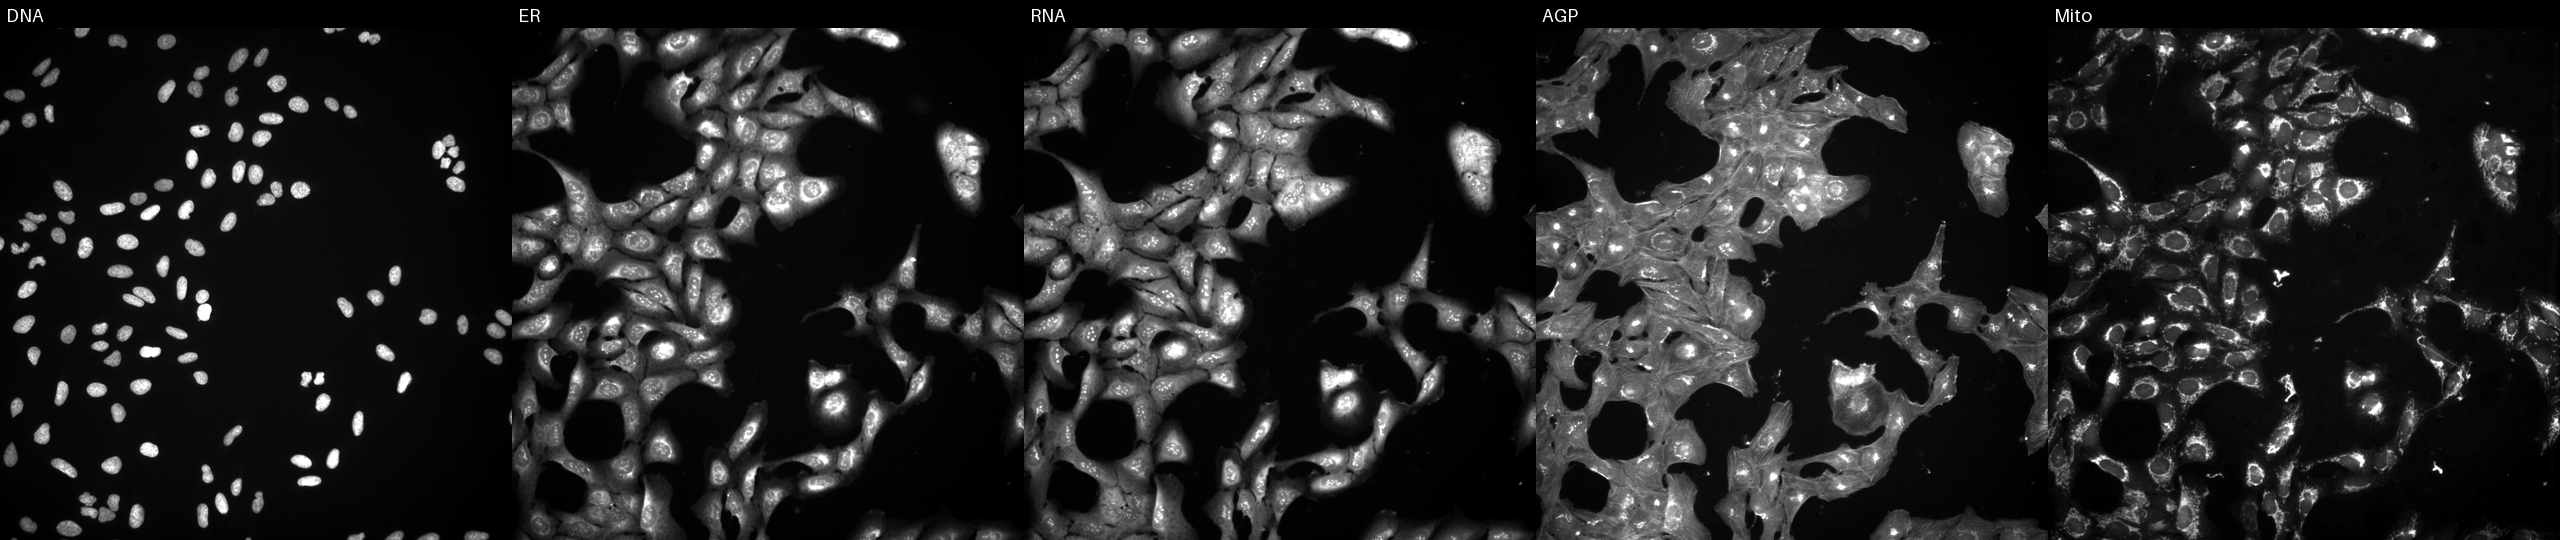
JUMP Cell Painting — TARGET2 plate. U2OS cells exposed to a small-molecule compound. From left to right: DNA (nuclei); ER (endoplasmic reticulum); RNA (nucleoli and cytoplasmic RNA); AGP (actin cytoskeleton, Golgi, and plasma membrane); Mito (mitochondria). Source 3, plate JCPQC052, well N12.